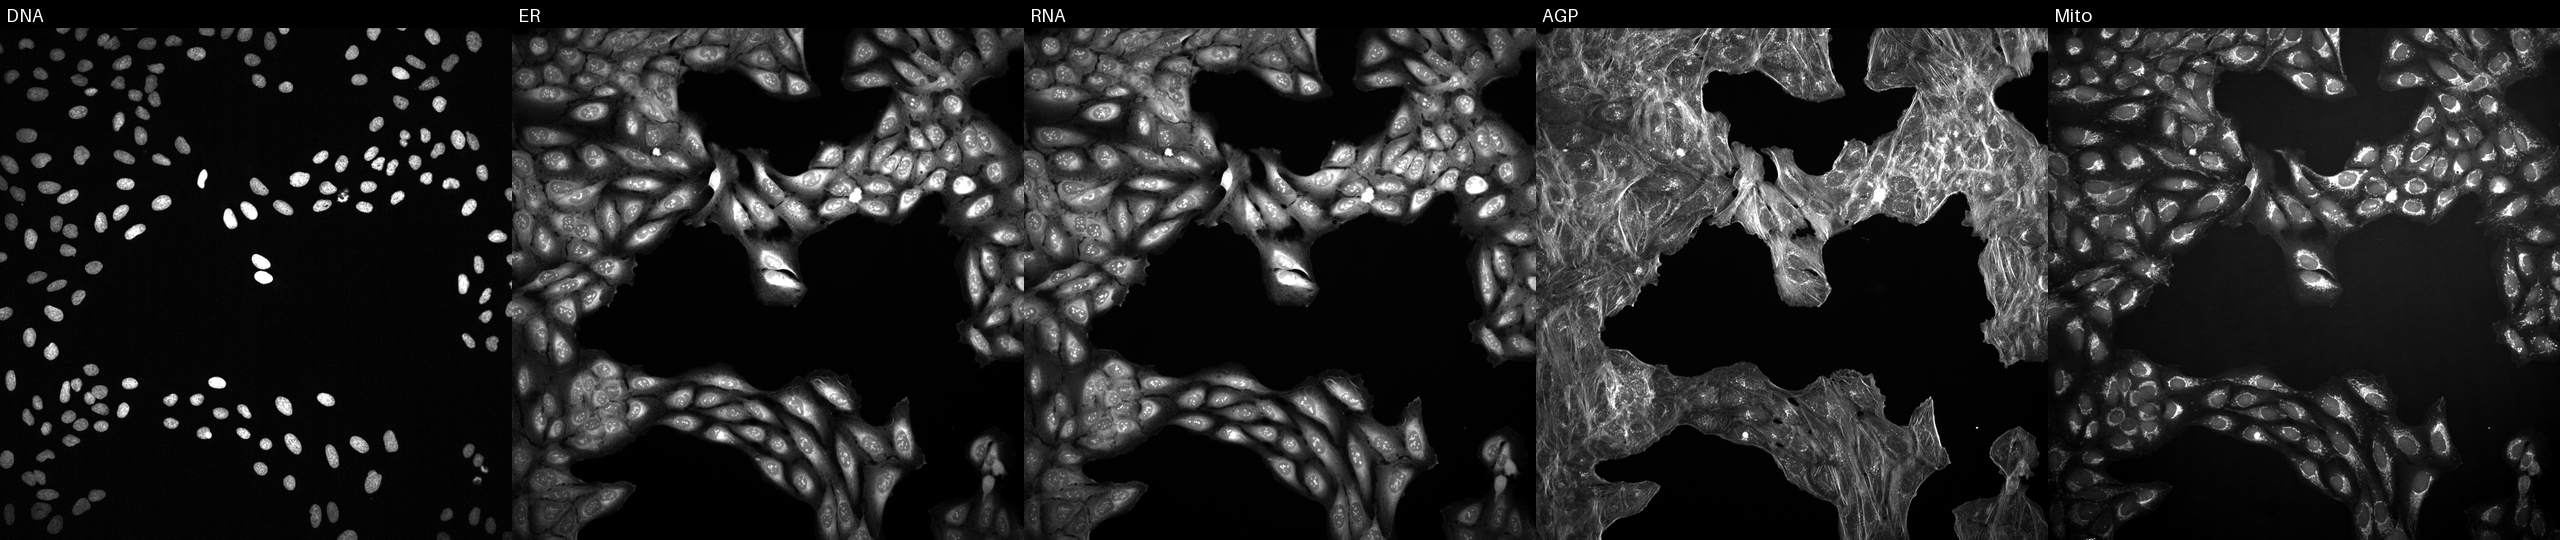
JUMP Cell Painting — TARGET2 plate. U2OS cells treated with a small-molecule compound (InChIKey LPGBXHWIQNZEJB-UHFFFAOYSA-N) (JUMP id JCP2022_050873). Panels show, left to right, Hoechst 33342, concanavalin A, SYTO 14, phalloidin and WGA, MitoTracker.